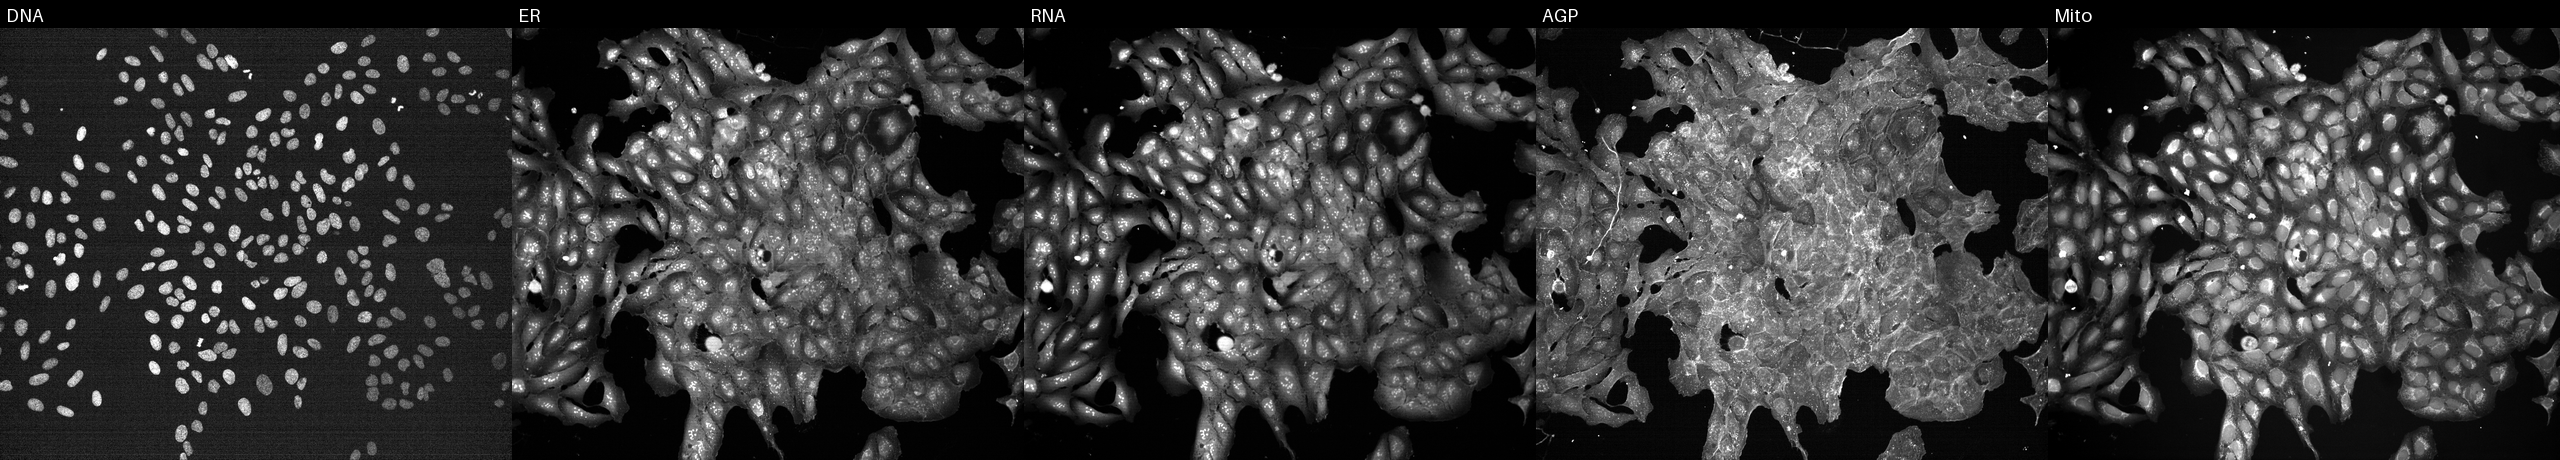
U2OS cells, Cell Painting assay, exposed to a small-molecule compound (InChIKey NMUSYJAQQFHJEW-UHFFFAOYSA-N). Channels (left→right): DNA, ER, RNA, AGP, and Mito. Each panel is percentile-stretched 16-bit fluorescence. Source 7, plate CP1-SC1-25, well H20.